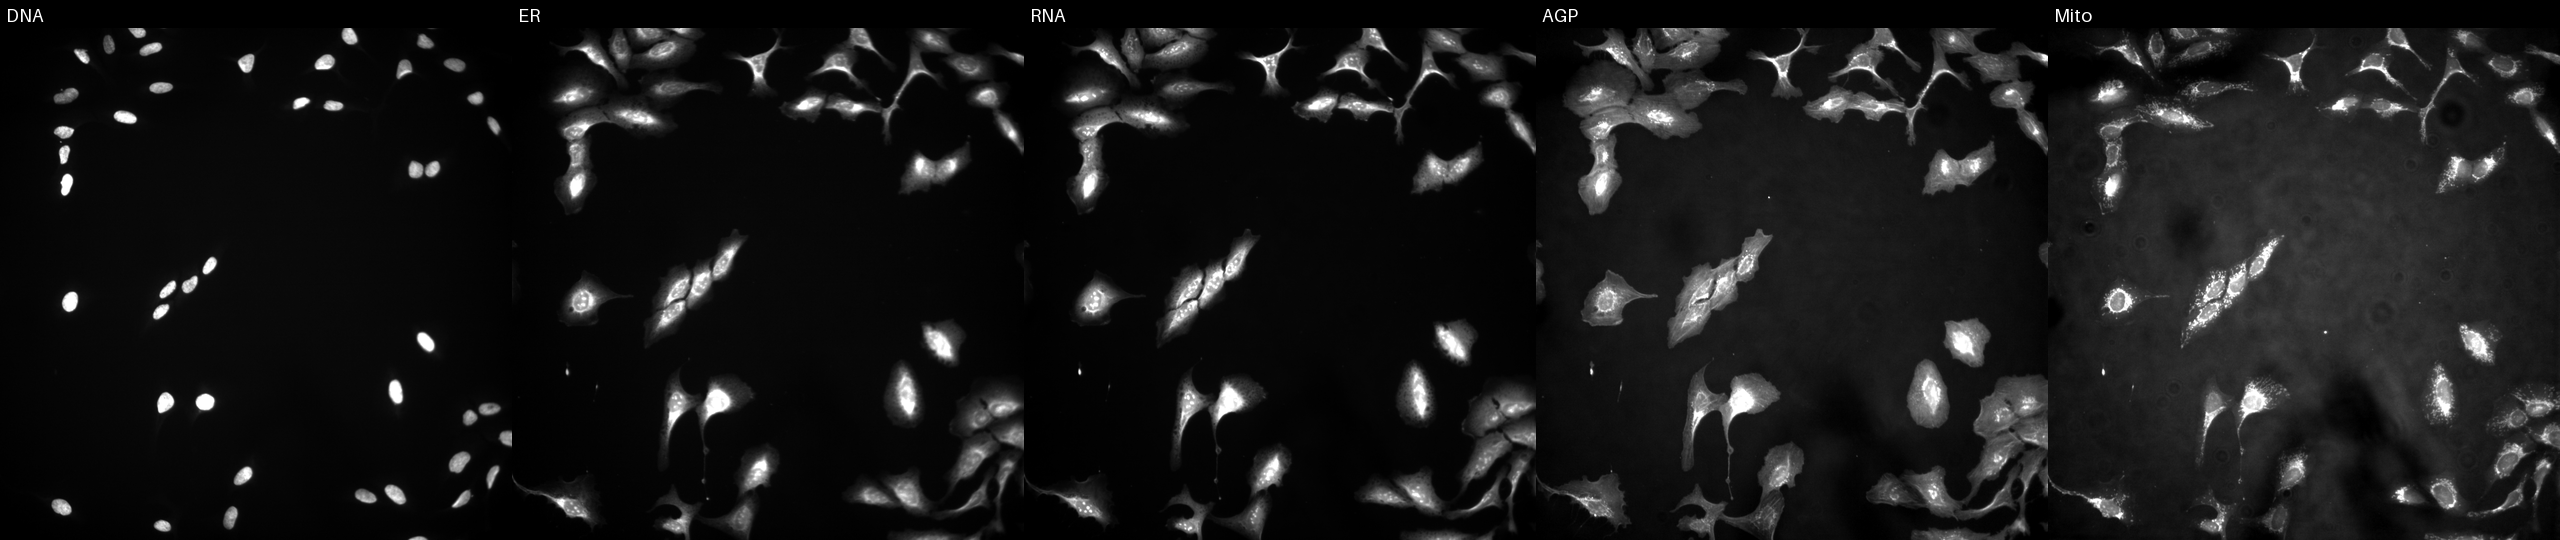
Five-channel Cell Painting image of U2OS cells expressing eGFP (ORF positive control). Panels show, left to right, Hoechst 33342, concanavalin A, SYTO 14, phalloidin and WGA, MitoTracker.